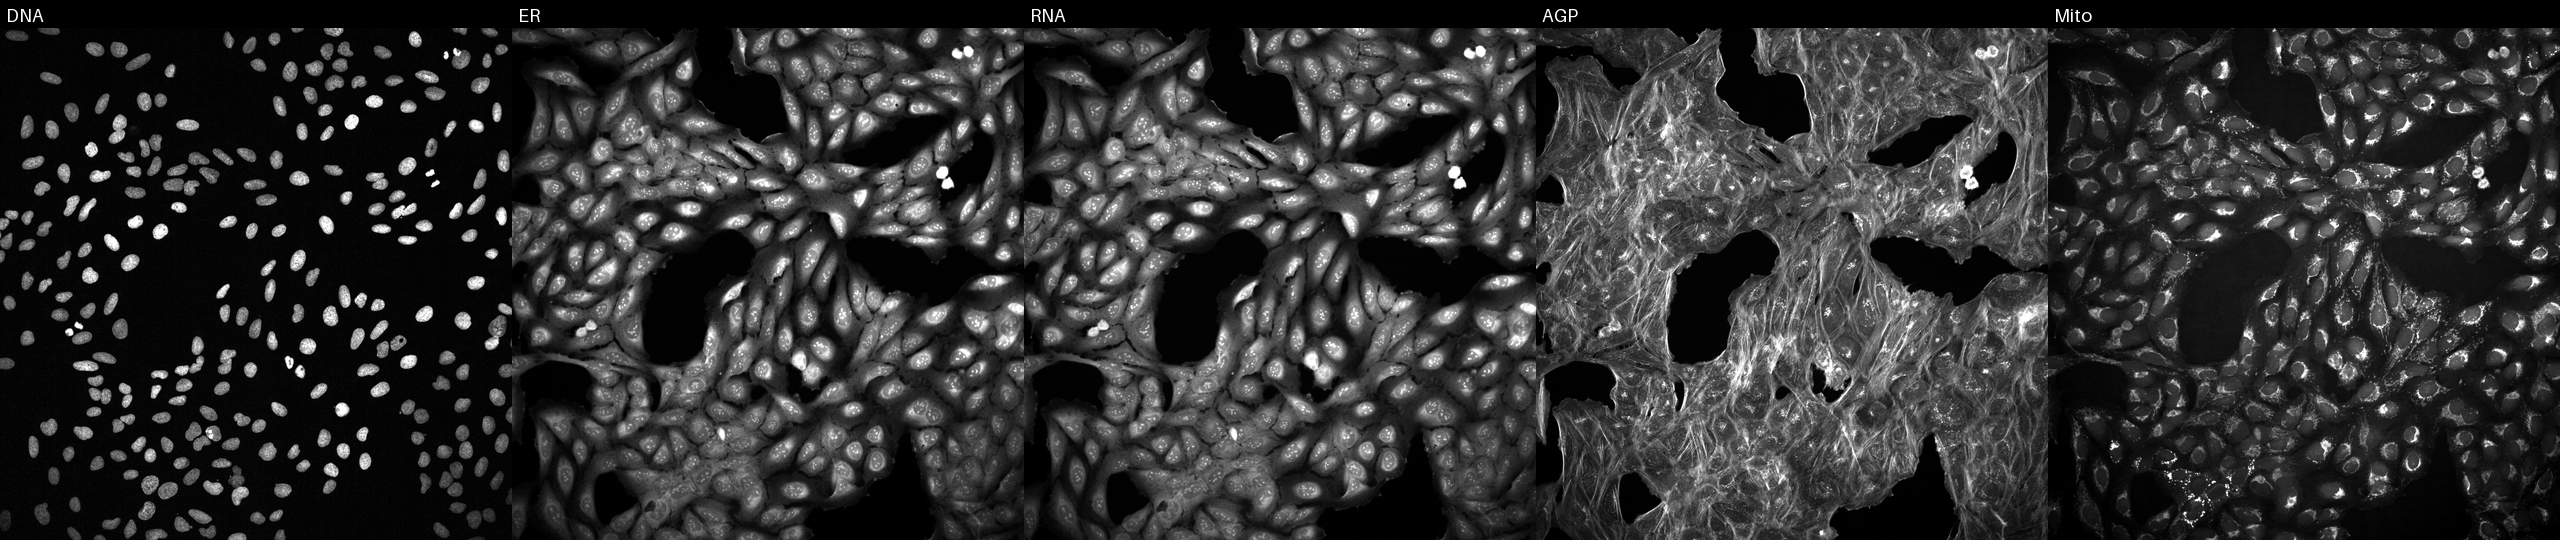
Channels (left→right): DNA (nuclei); ER (endoplasmic reticulum); RNA (nucleoli and cytoplasmic RNA); AGP (actin cytoskeleton, Golgi, and plasma membrane); Mito (mitochondria). U2OS osteosarcoma cells treated with a small-molecule compound (InChIKey UBPDKIDWEADHPP-UHFFFAOYSA-N) [SMILES: Nc1ccccc1I] (JUMP id JCP2022_088138). Cell Painting assay, JUMP-CP dataset.